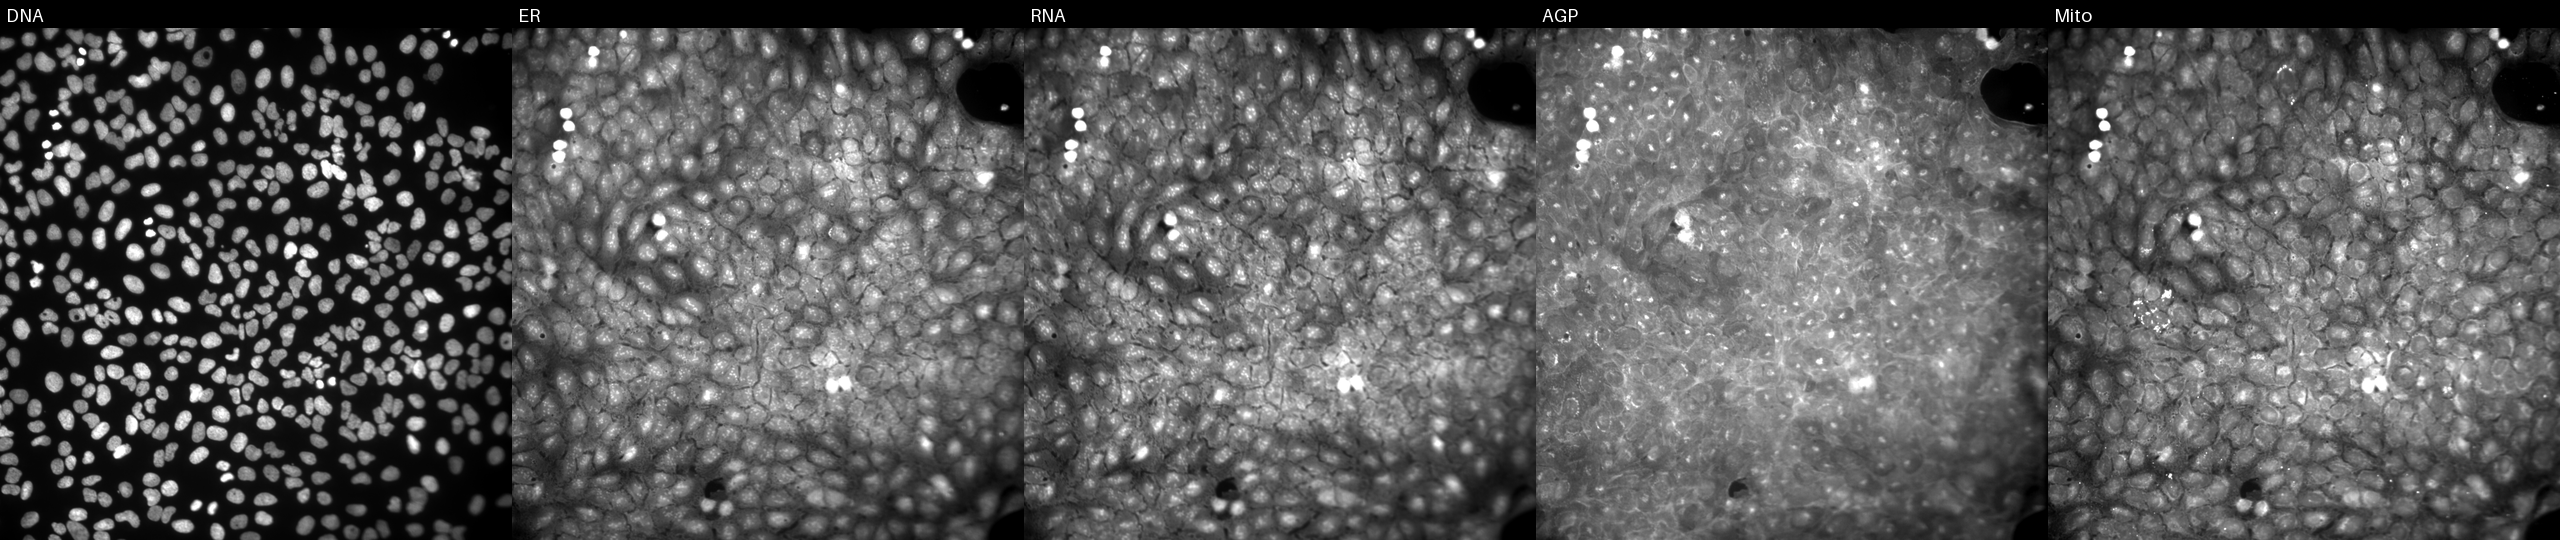
JUMP Cell Painting — COMPOUND plate. U2OS cells exposed to a small-molecule compound (InChIKey QOSNNYUNIVVPEX-UHFFFAOYSA-N). From left to right: Hoechst 33342, concanavalin A, SYTO 14, phalloidin and WGA, MitoTracker.